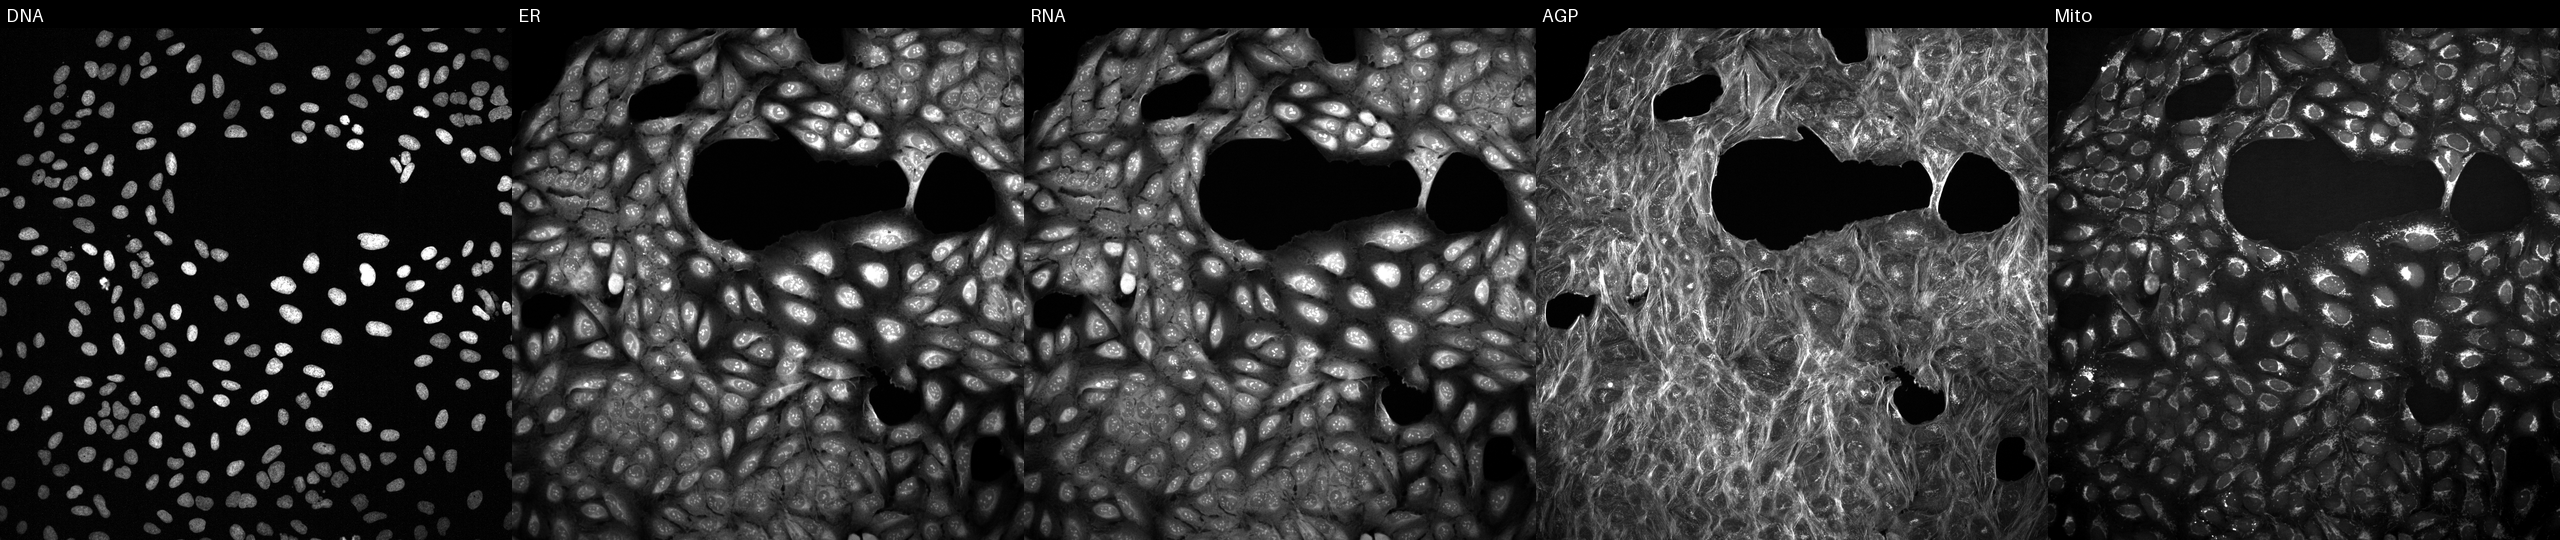
High-content fluorescence microscopy (Cell Painting). Cell line: U2OS. Perturbation: with an unidentified perturbation (not annotated in JUMP metadata). Channels (left→right): Hoechst 33342, concanavalin A, SYTO 14, phalloidin and WGA, MitoTracker. Source 2, plate 1053601763, well N08.